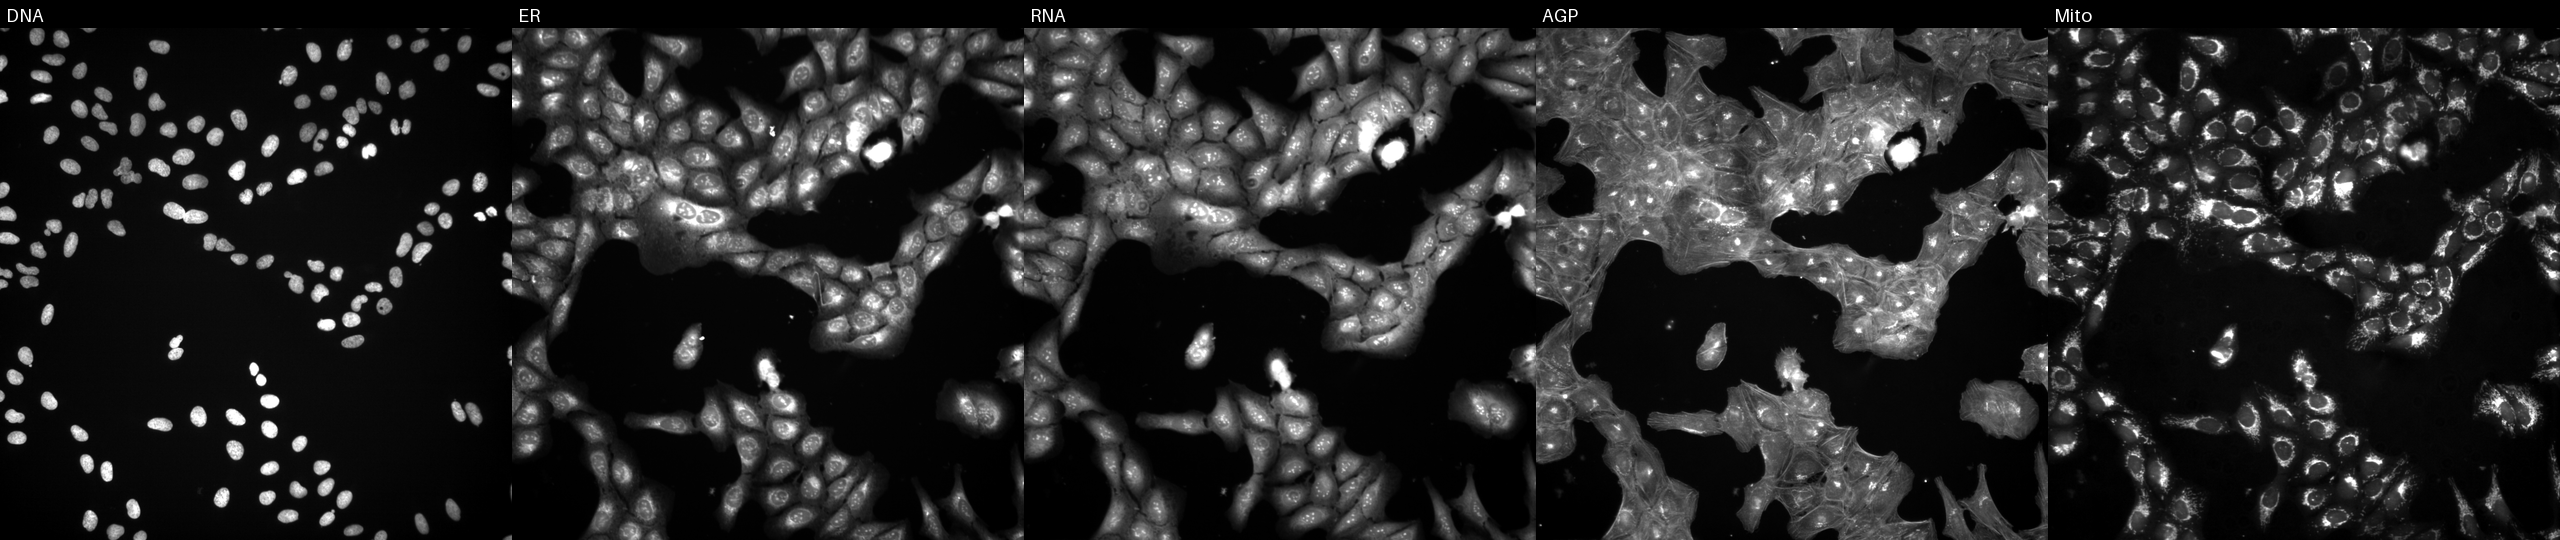
This image strip shows the five Cell Painting channels for a single field of U2OS cells treated with DMSO vehicle only (negative control). The five panels, left to right, show DNA, ER, RNA, AGP, and Mito.